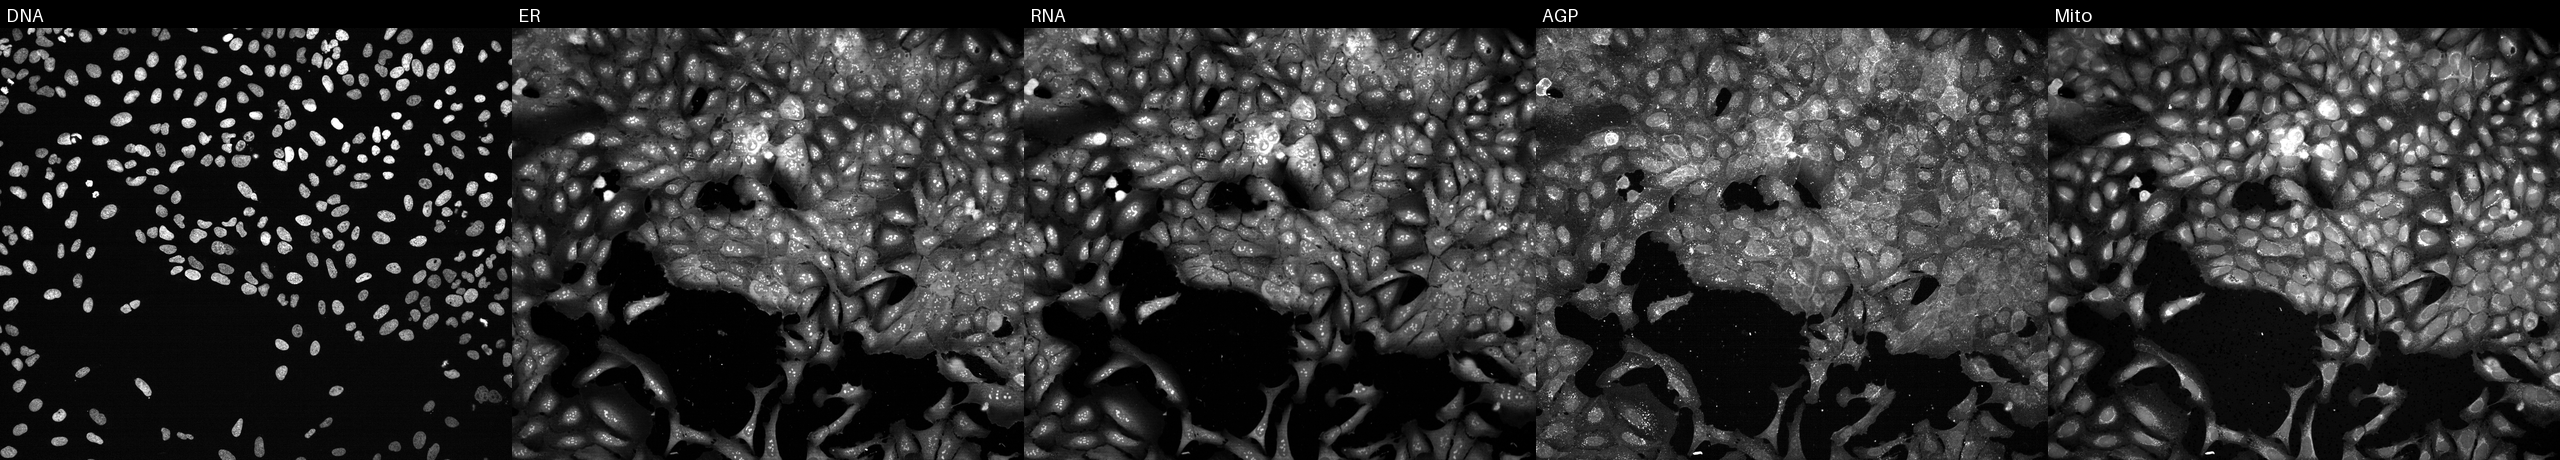
Five-channel Cell Painting image of U2OS cells with UNG knocked out by CRISPR. From left to right: DNA, ER, RNA, AGP, and Mito.